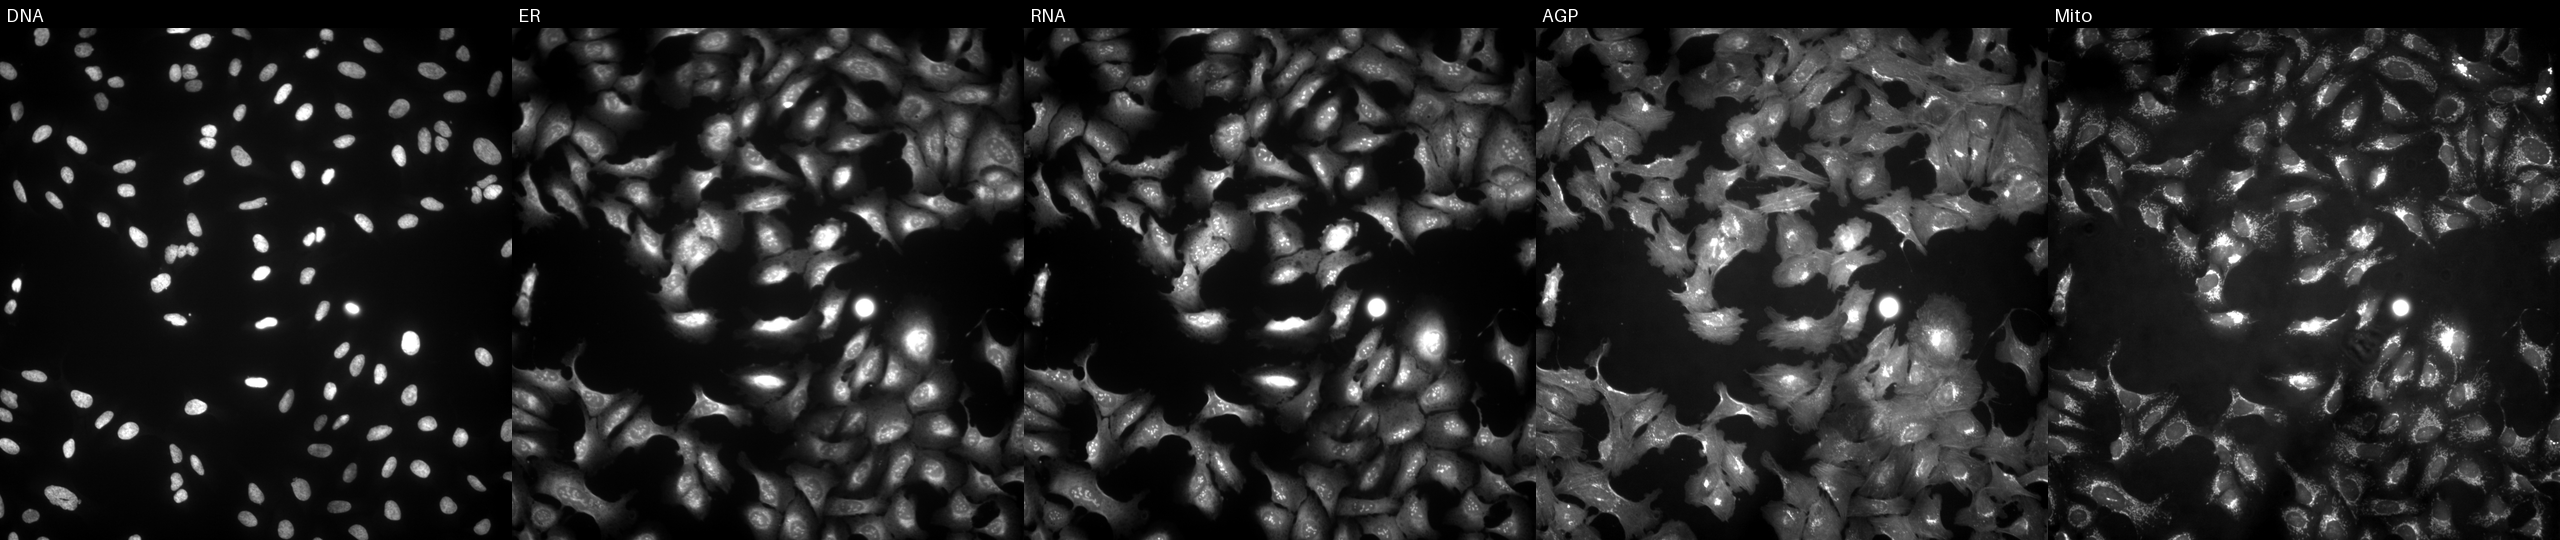
Channels (left→right): DNA, ER, RNA, AGP, and Mito. U2OS osteosarcoma cells overexpressing SERBP1 via ORF transduction. Cell Painting assay, JUMP-CP dataset.